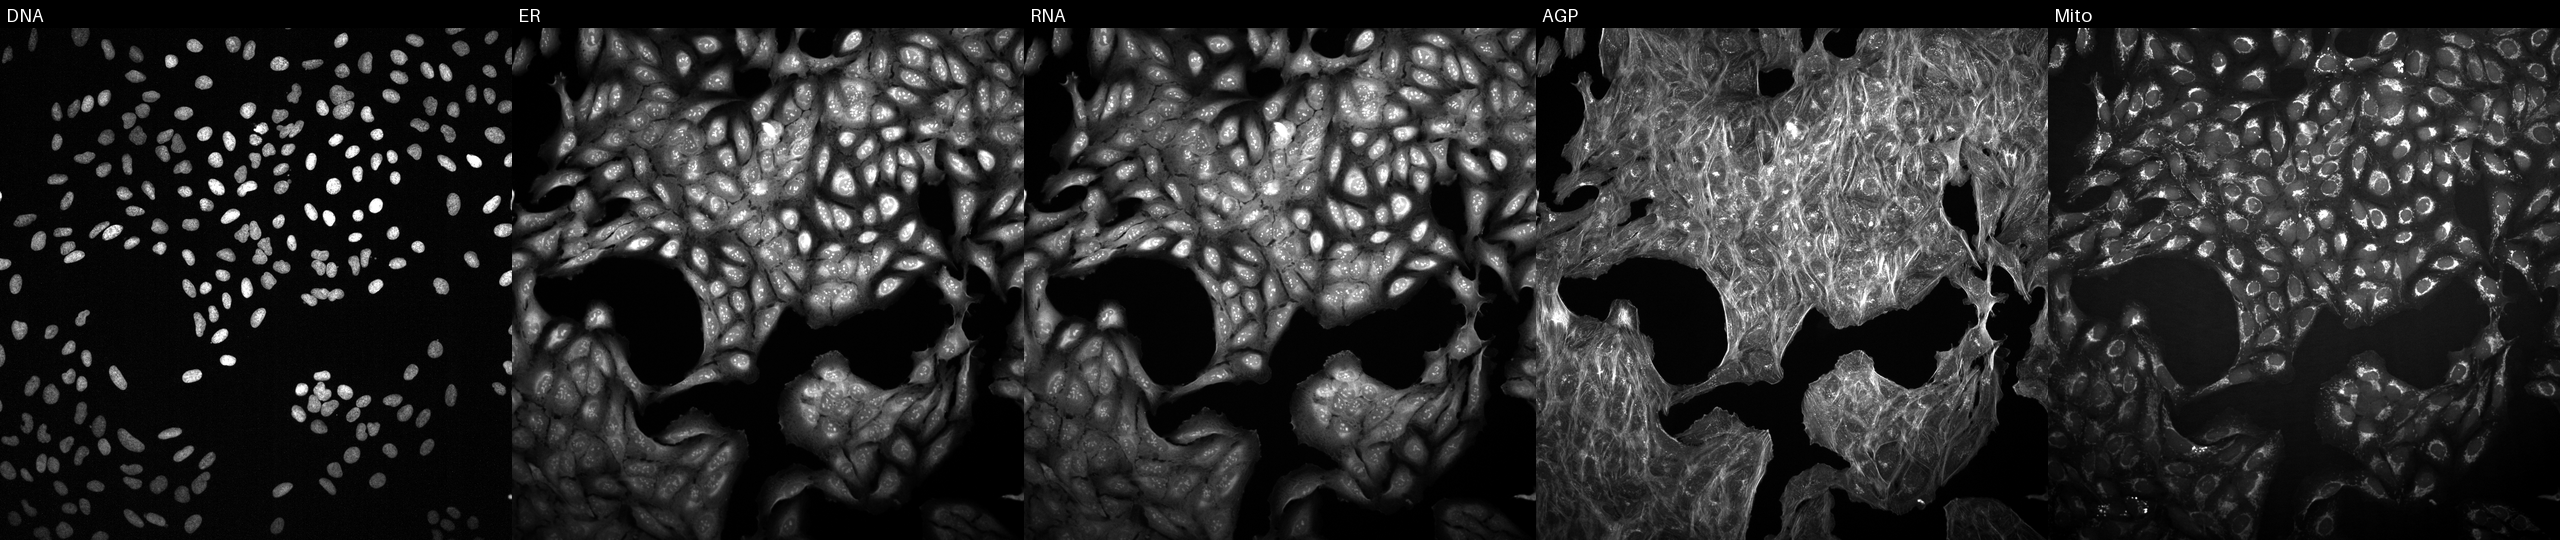
This image strip shows the five Cell Painting channels for a single field of U2OS cells perturbed with a small-molecule compound (InChIKey ZJVDVQCEHOZULS-UHFFFAOYSA-N) [SMILES: CC(=O)NCC12CC3CC(CC(C3)C1)C2] (JUMP id JCP2022_113778). From left to right: Hoechst 33342, concanavalin A, SYTO 14, phalloidin and WGA, MitoTracker. Source 2, plate 1053601756, well A03.